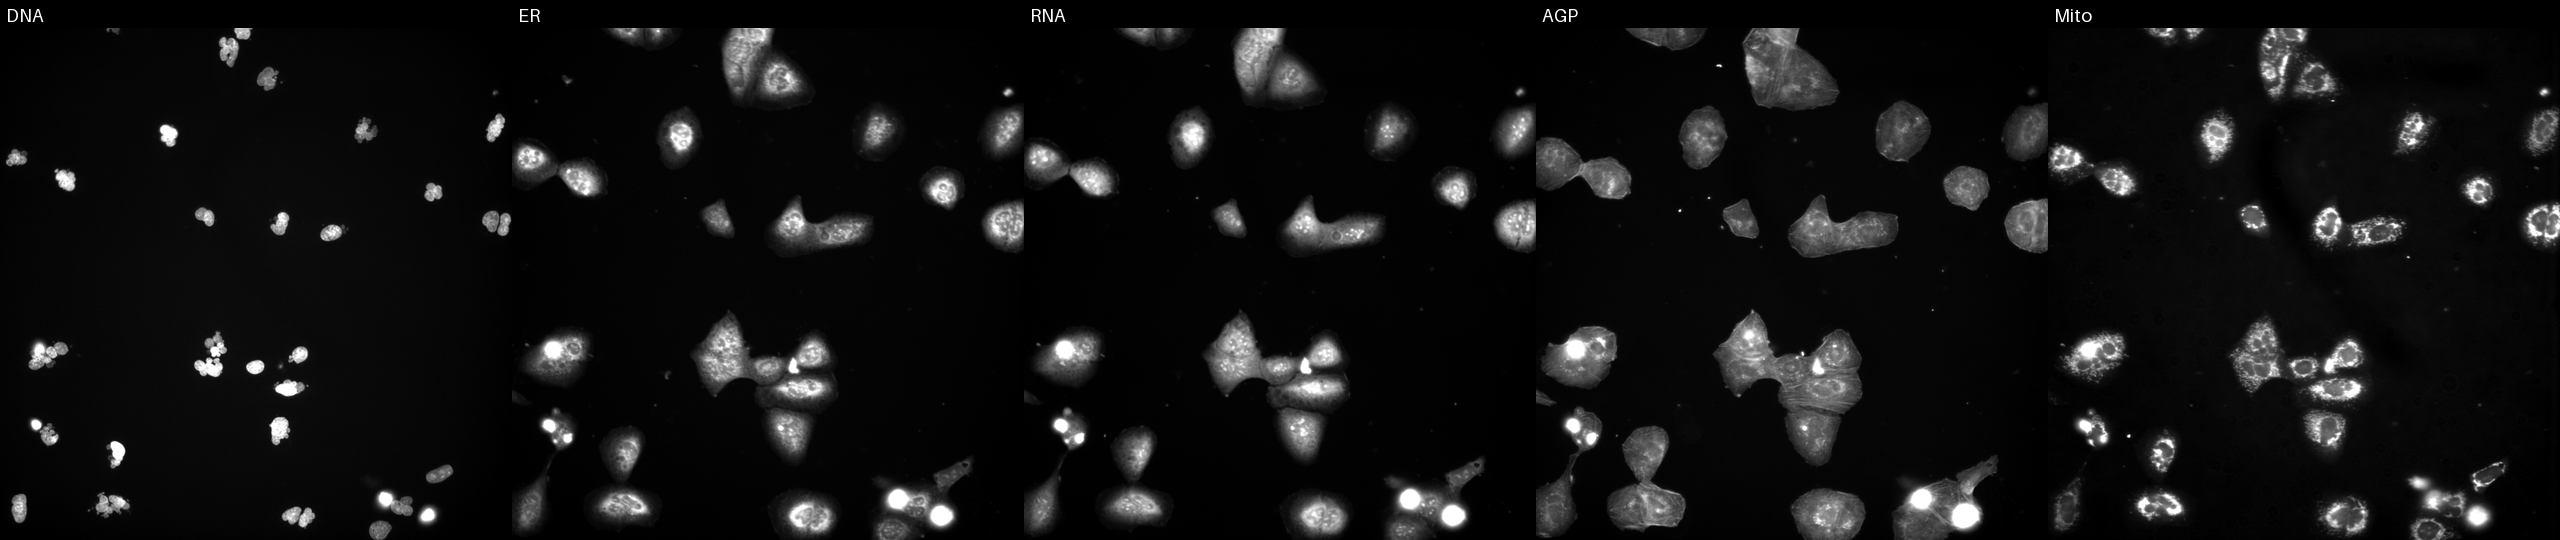
Five-channel Cell Painting image of U2OS cells treated with a small-molecule compound (InChIKey CMYHZFCJPORPHY-UHFFFAOYSA-N) (JUMP id JCP2022_012198). Channels (left→right): DNA, ER, RNA, AGP, and Mito. Source 3, plate JCPQC053, well I16.